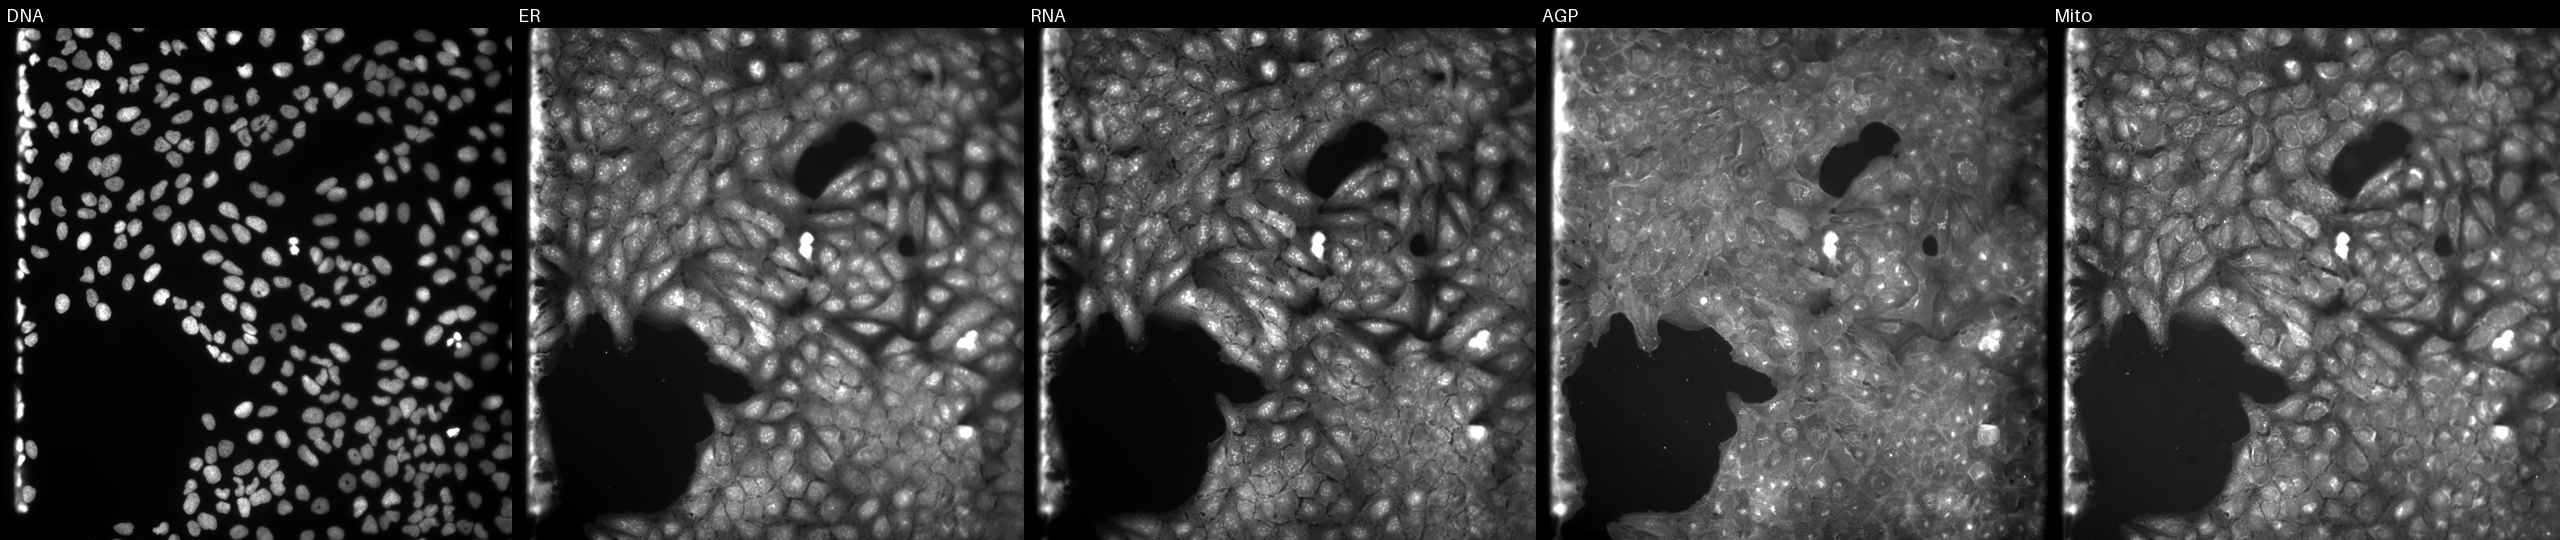
JUMP Cell Painting — COMPOUND plate. U2OS cells treated with a small-molecule compound (InChIKey BPRRNILNTVUJLI-UHFFFAOYSA-N) (JUMP id JCP2022_007878). Channels (left→right): DNA, ER, RNA, AGP, and Mito.